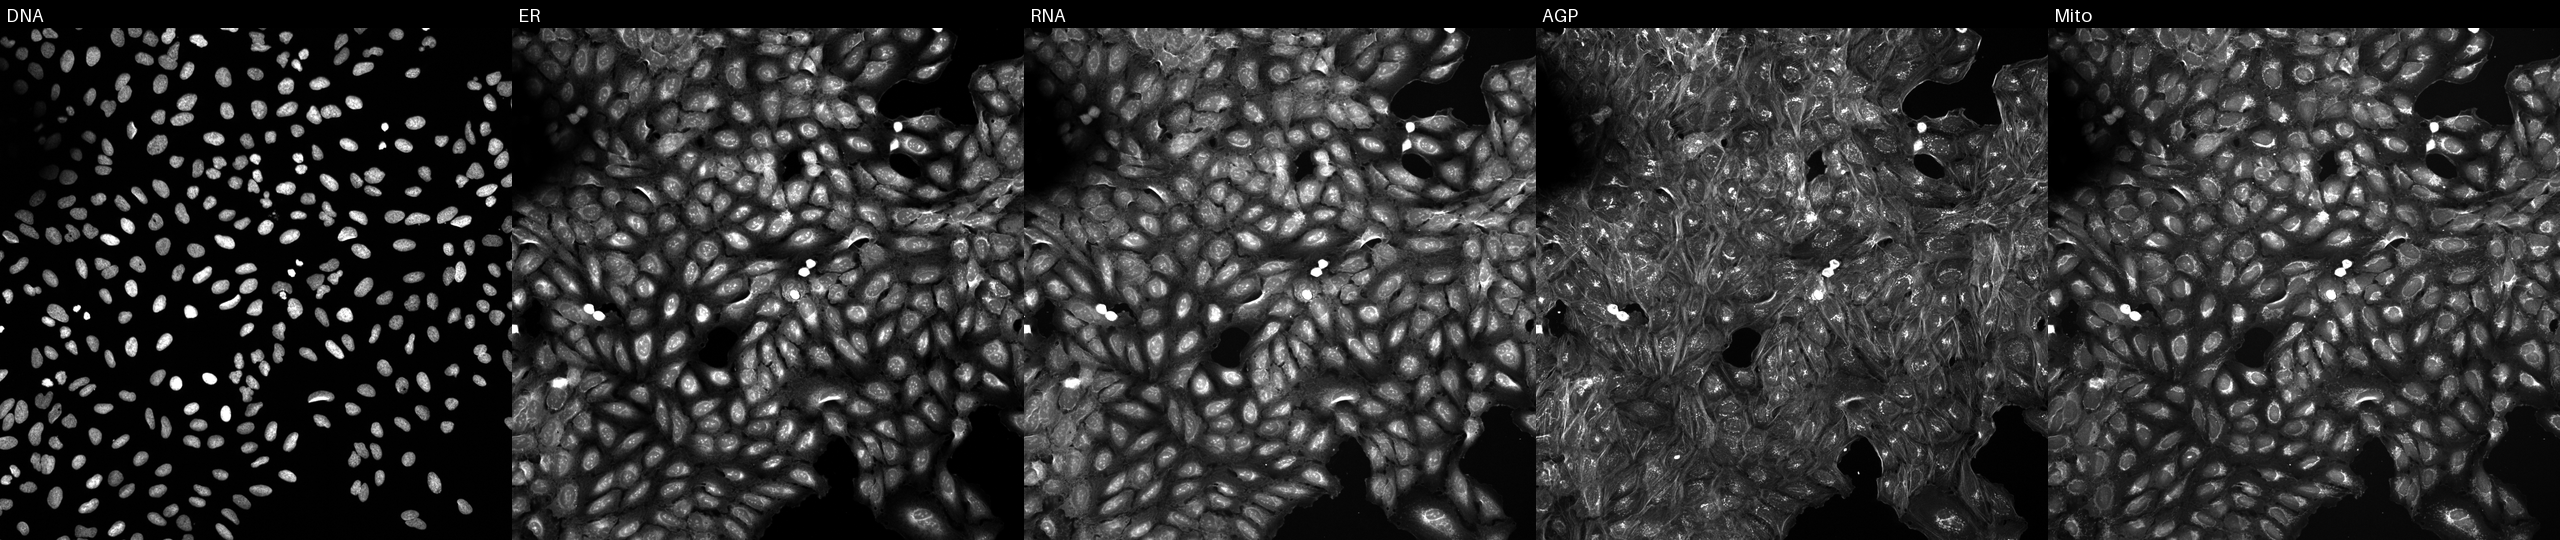
Five-channel Cell Painting image of U2OS cells exposed to a small-molecule compound. Channels (left→right): Hoechst 33342, concanavalin A, SYTO 14, phalloidin and WGA, MitoTracker.